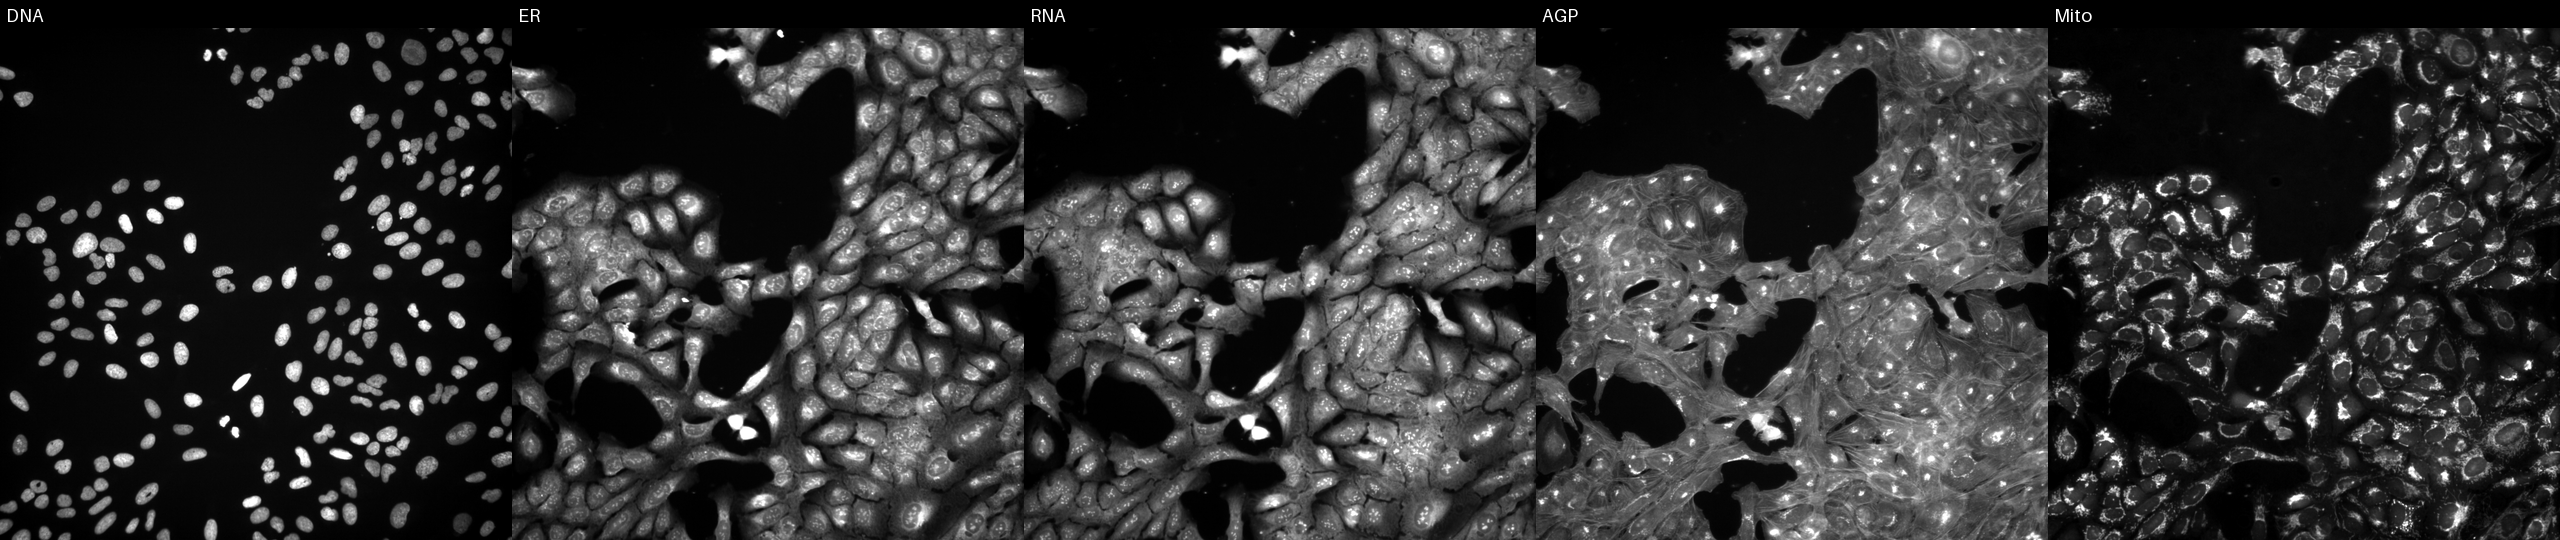
U2OS cells, Cell Painting assay, exposed to a small-molecule compound (InChIKey ALMUQWSPQNFSLB-UHFFFAOYSA-N). Channels (left→right): Hoechst 33342, concanavalin A, SYTO 14, phalloidin and WGA, MitoTracker. Each panel is percentile-stretched 16-bit fluorescence.